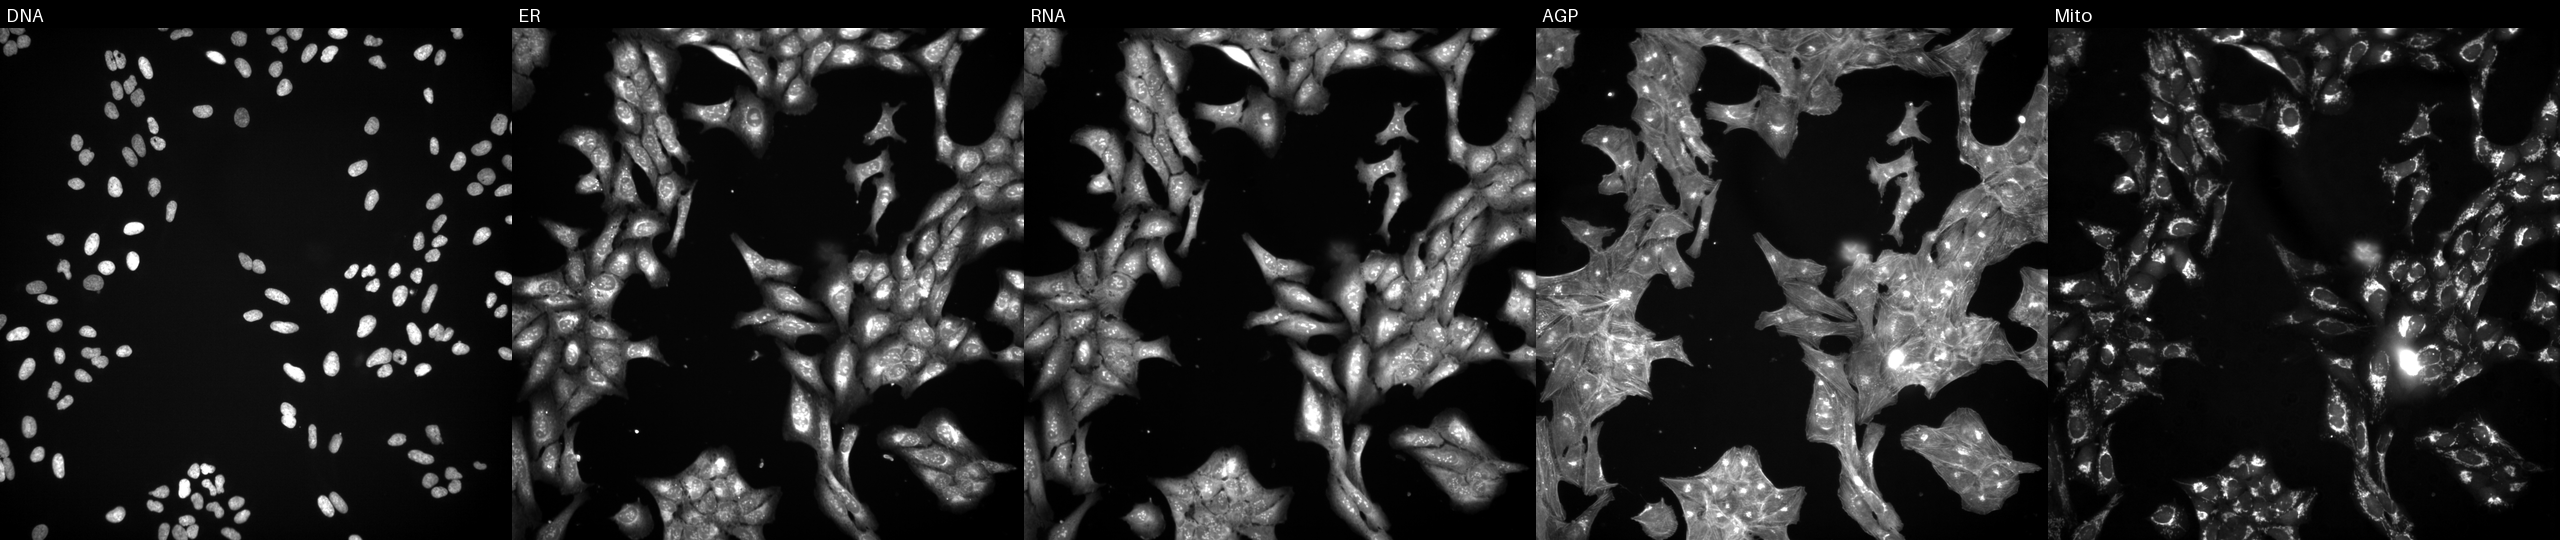
Five-channel Cell Painting image of U2OS cells exposed to DMSO alone as a negative control. Panels show, left to right, DNA (nuclei); ER (endoplasmic reticulum); RNA (nucleoli and cytoplasmic RNA); AGP (actin cytoskeleton, Golgi, and plasma membrane); Mito (mitochondria). Source 3, plate JCPQC053, well F13.